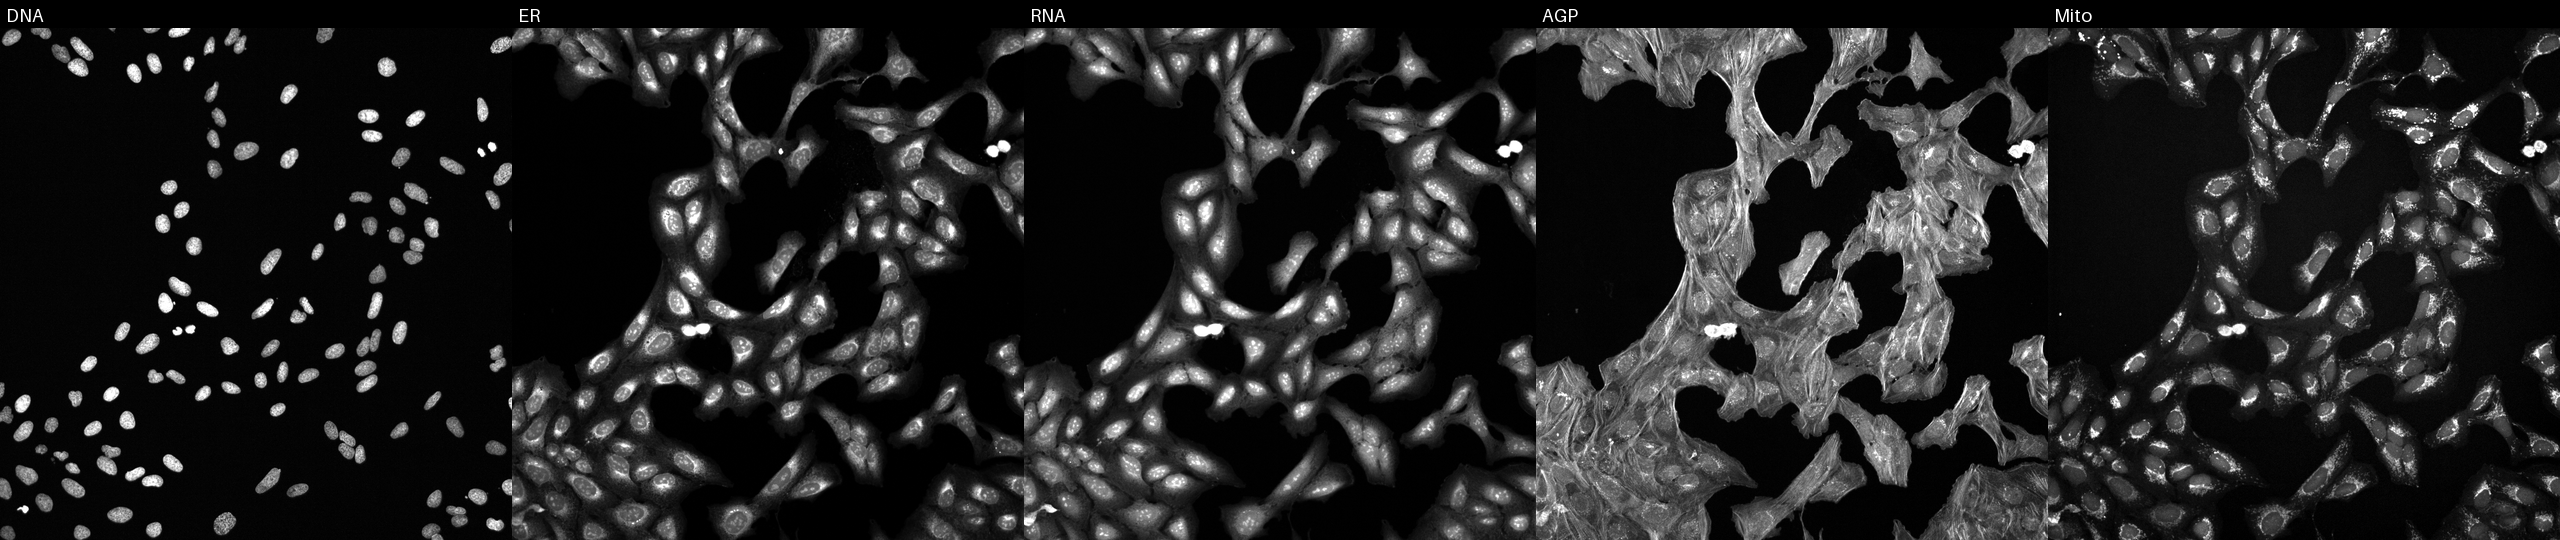
JUMP Cell Painting — TARGET2 plate. U2OS cells perturbed with a small-molecule compound (InChIKey LPYXWGMUVRGUOY-UHFFFAOYSA-N) [SMILES: OCC(O)c1oc(O)c(O)c1O]. From left to right: DNA, ER, RNA, AGP, and Mito.